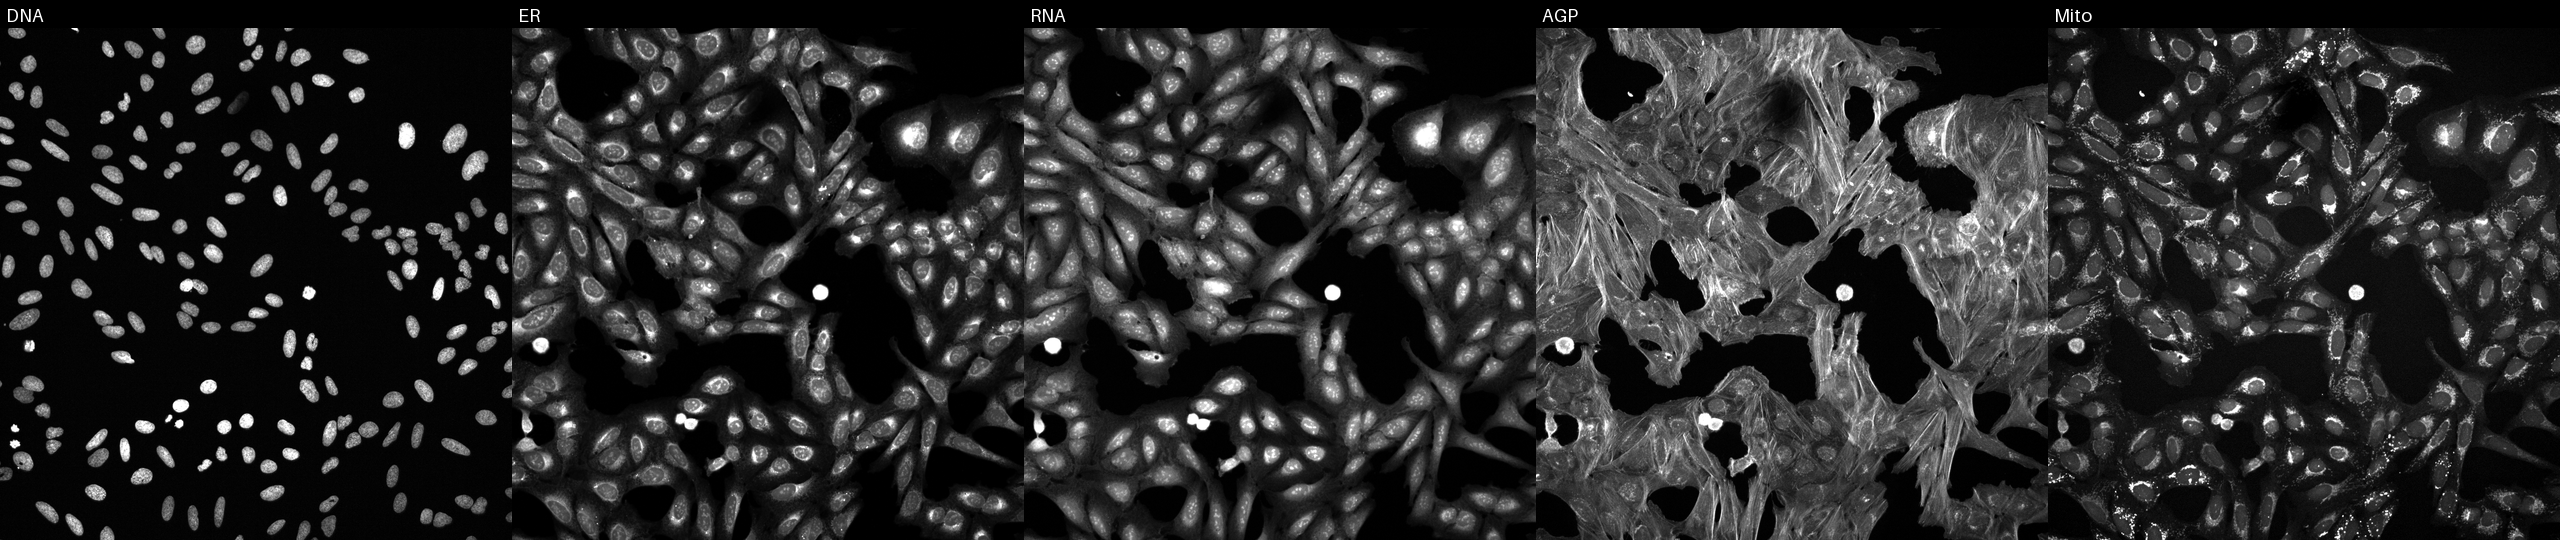
JUMP Cell Painting — COMPOUND plate. U2OS cells perturbed with a small-molecule compound (InChIKey DPZWKXVRBXCHMS-UHFFFAOYSA-N) (JUMP id JCP2022_017509). From left to right: DNA, ER, RNA, AGP, and Mito.